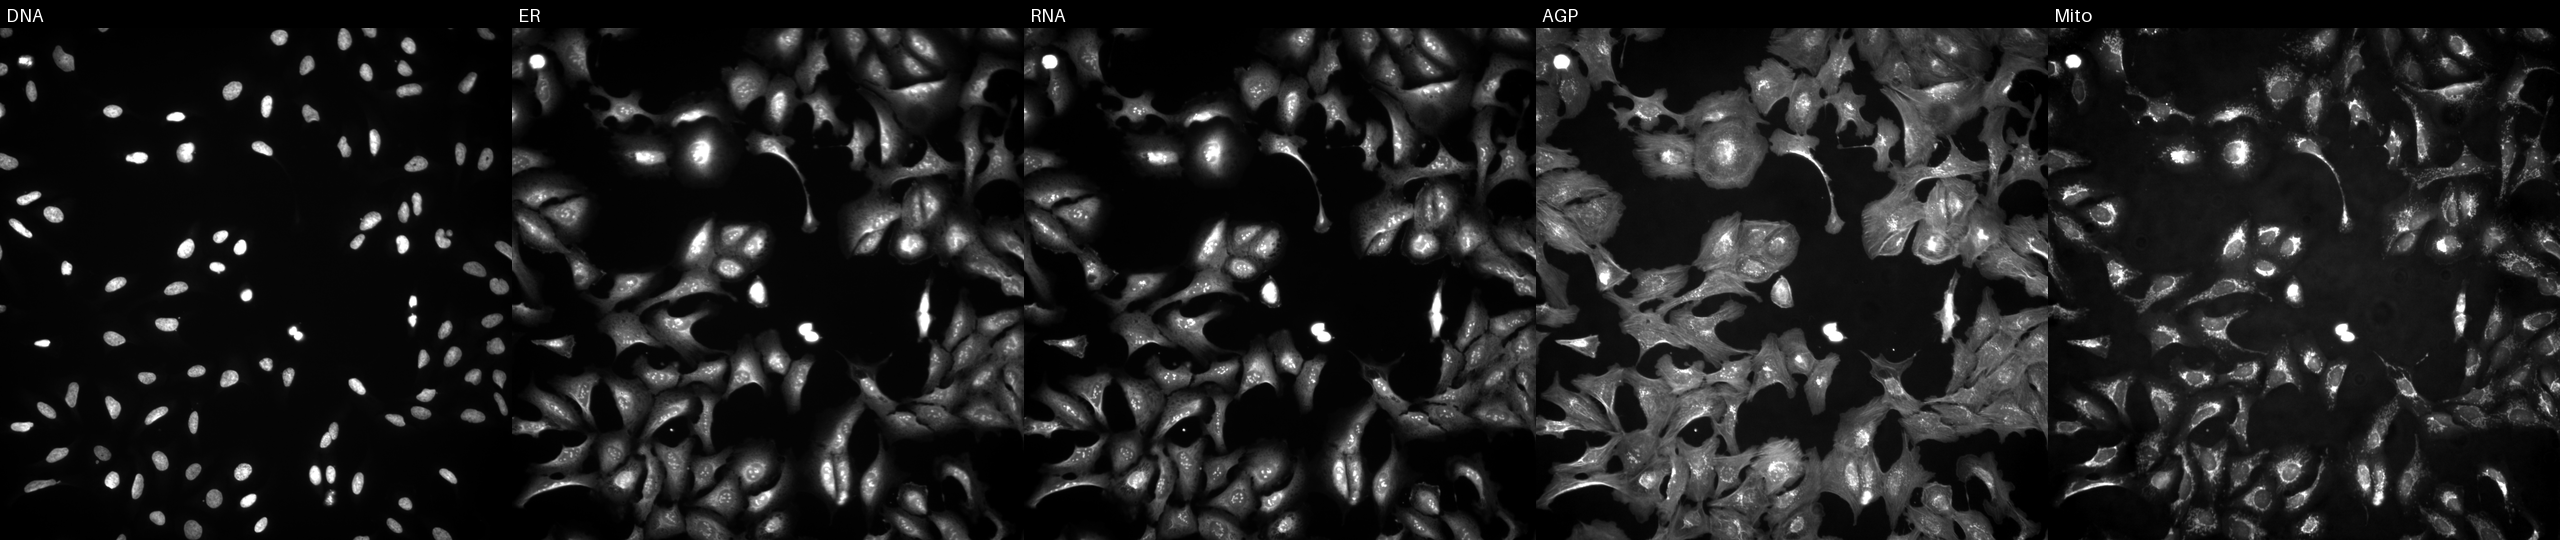
Five-channel Cell Painting image of U2OS cells transduced with an ORF construct for CLDN8. The five panels, left to right, show DNA (nuclei); ER (endoplasmic reticulum); RNA (nucleoli and cytoplasmic RNA); AGP (actin cytoskeleton, Golgi, and plasma membrane); Mito (mitochondria).